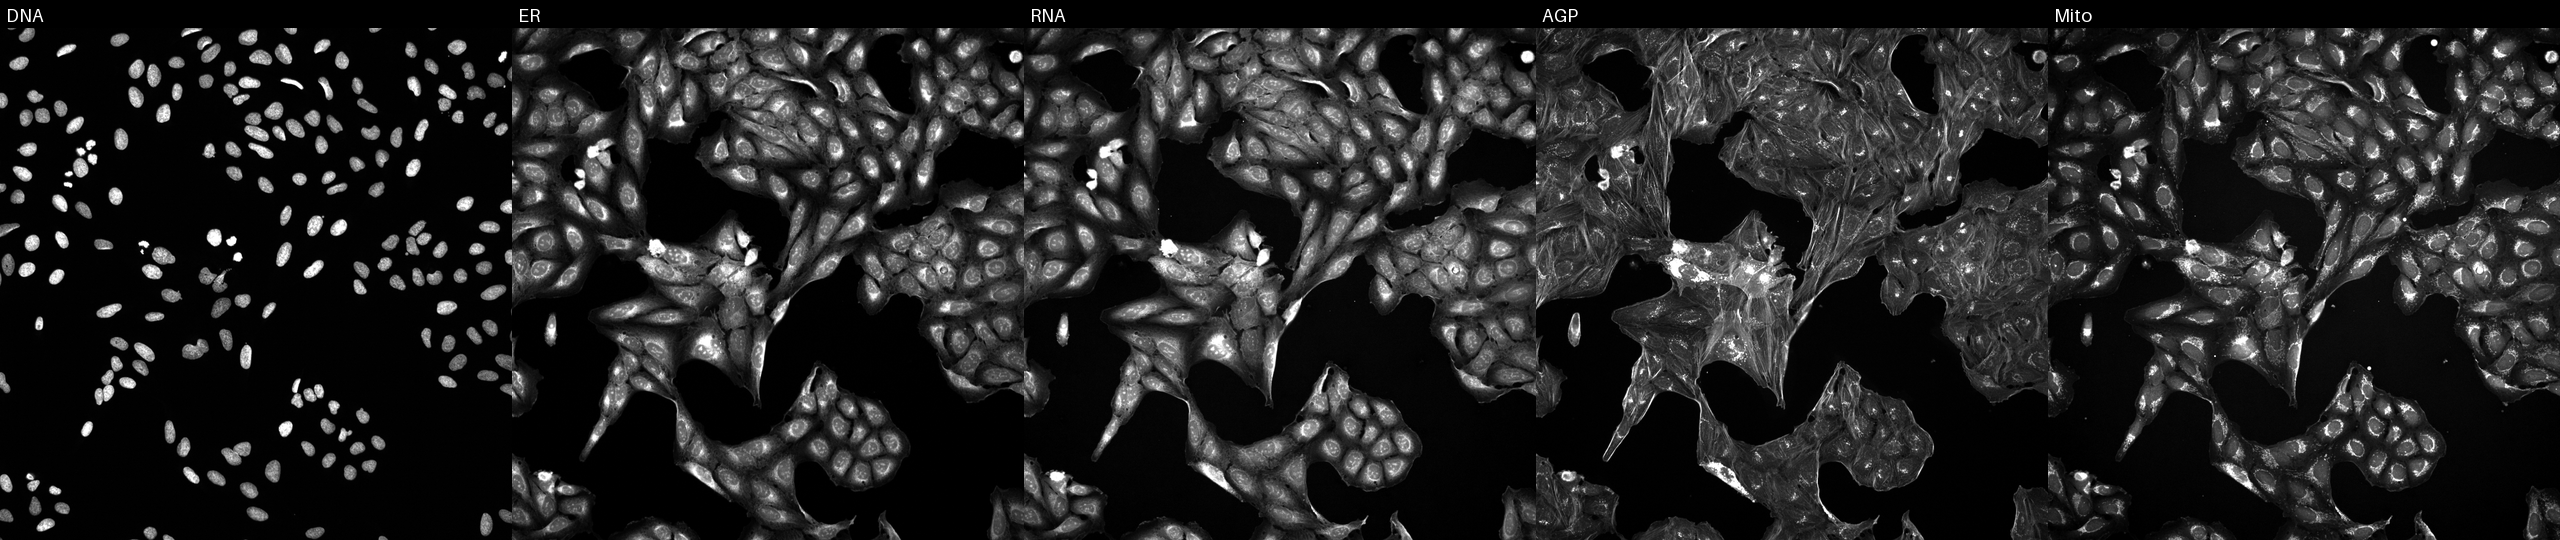
High-content fluorescence microscopy (Cell Painting). Cell line: U2OS. Perturbation: exposed to DMSO alone as a negative control (JUMP id JCP2022_033924). Panels show, left to right, DNA, ER, RNA, AGP, and Mito.